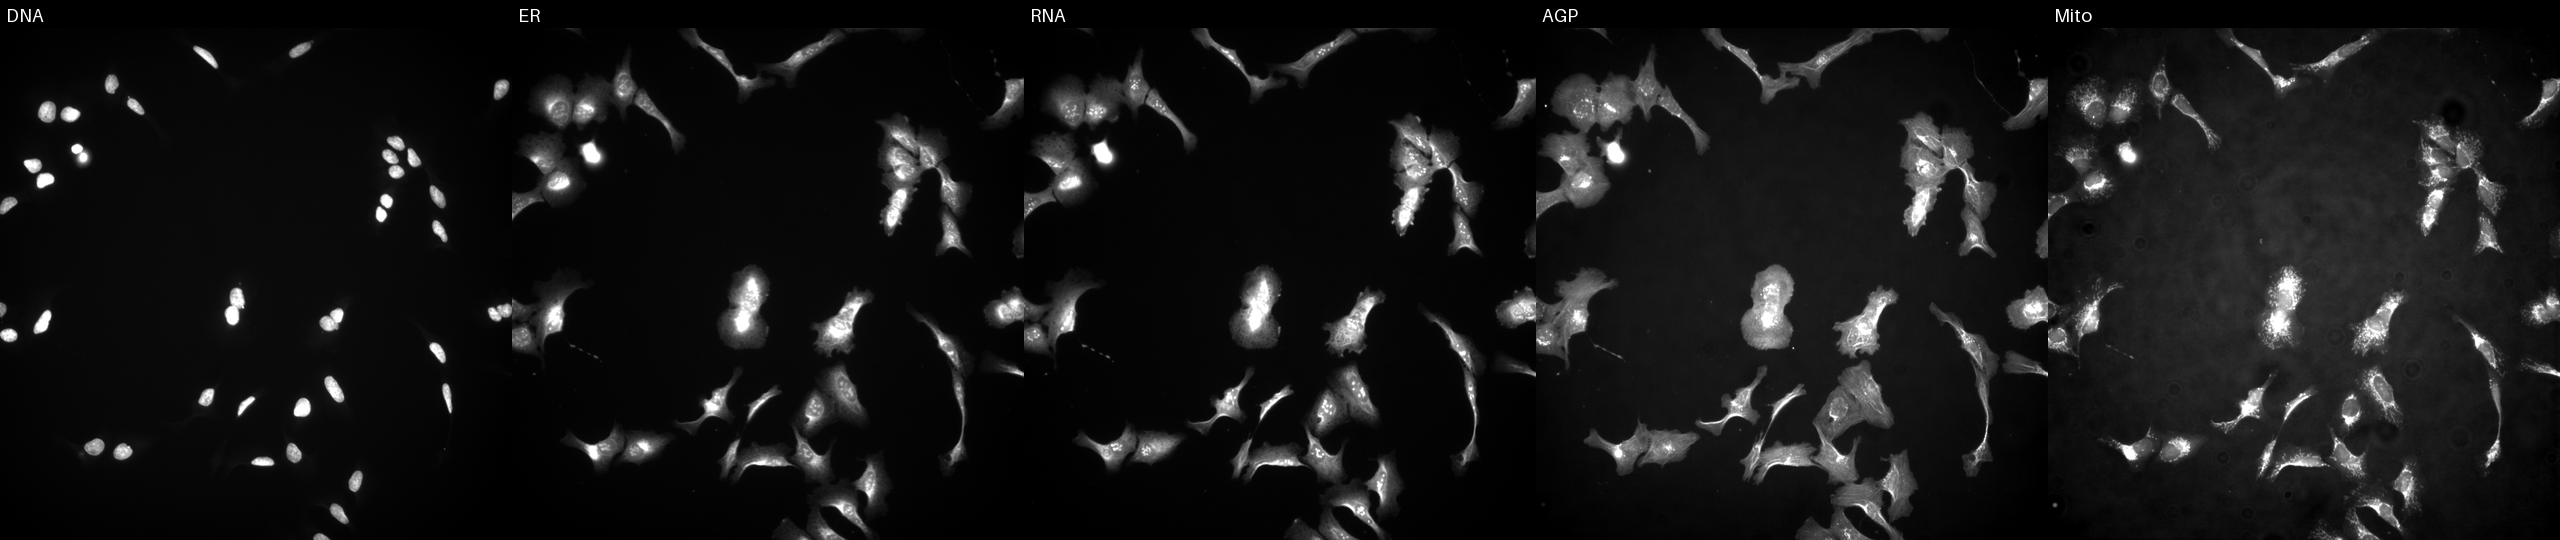
Five-channel Cell Painting image of U2OS cells with LYRM2 overexpressed (ORF) (JUMP id JCP2022_903579). Panels show, left to right, DNA, ER, RNA, AGP, and Mito.